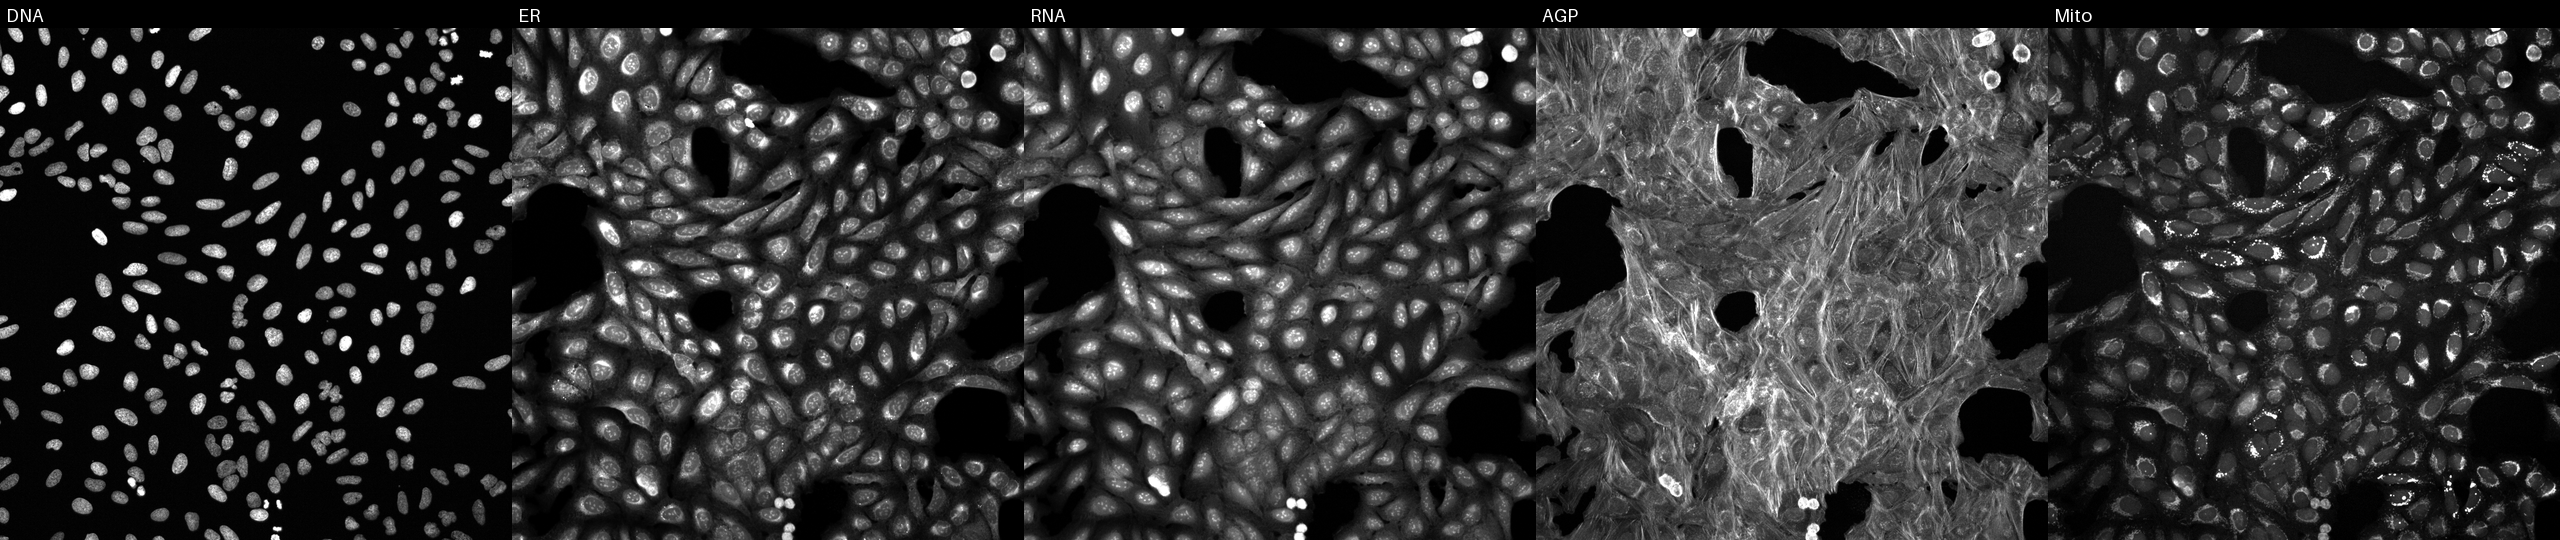
High-content fluorescence microscopy (Cell Painting). Cell line: U2OS. Perturbation: treated with DMSO vehicle only (negative control). Panels show, left to right, DNA (nuclei); ER (endoplasmic reticulum); RNA (nucleoli and cytoplasmic RNA); AGP (actin cytoskeleton, Golgi, and plasma membrane); Mito (mitochondria).